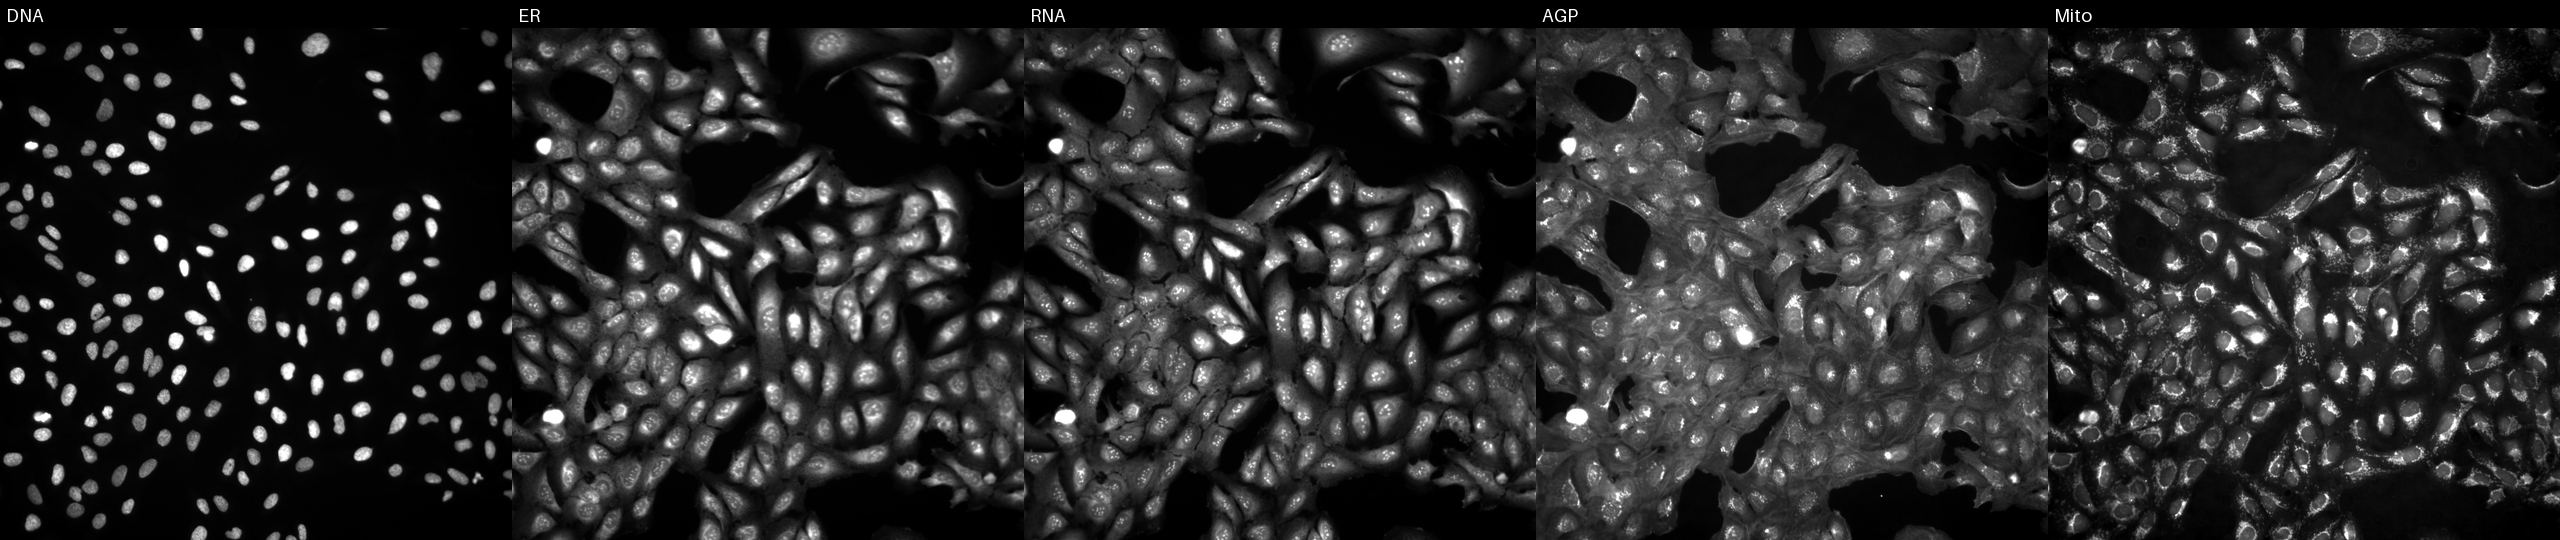
Panels show, left to right, DNA (nuclei); ER (endoplasmic reticulum); RNA (nucleoli and cytoplasmic RNA); AGP (actin cytoskeleton, Golgi, and plasma membrane); Mito (mitochondria). U2OS osteosarcoma cells untreated (empty-well control) (JUMP id JCP2022_999999). Cell Painting assay, JUMP-CP dataset.